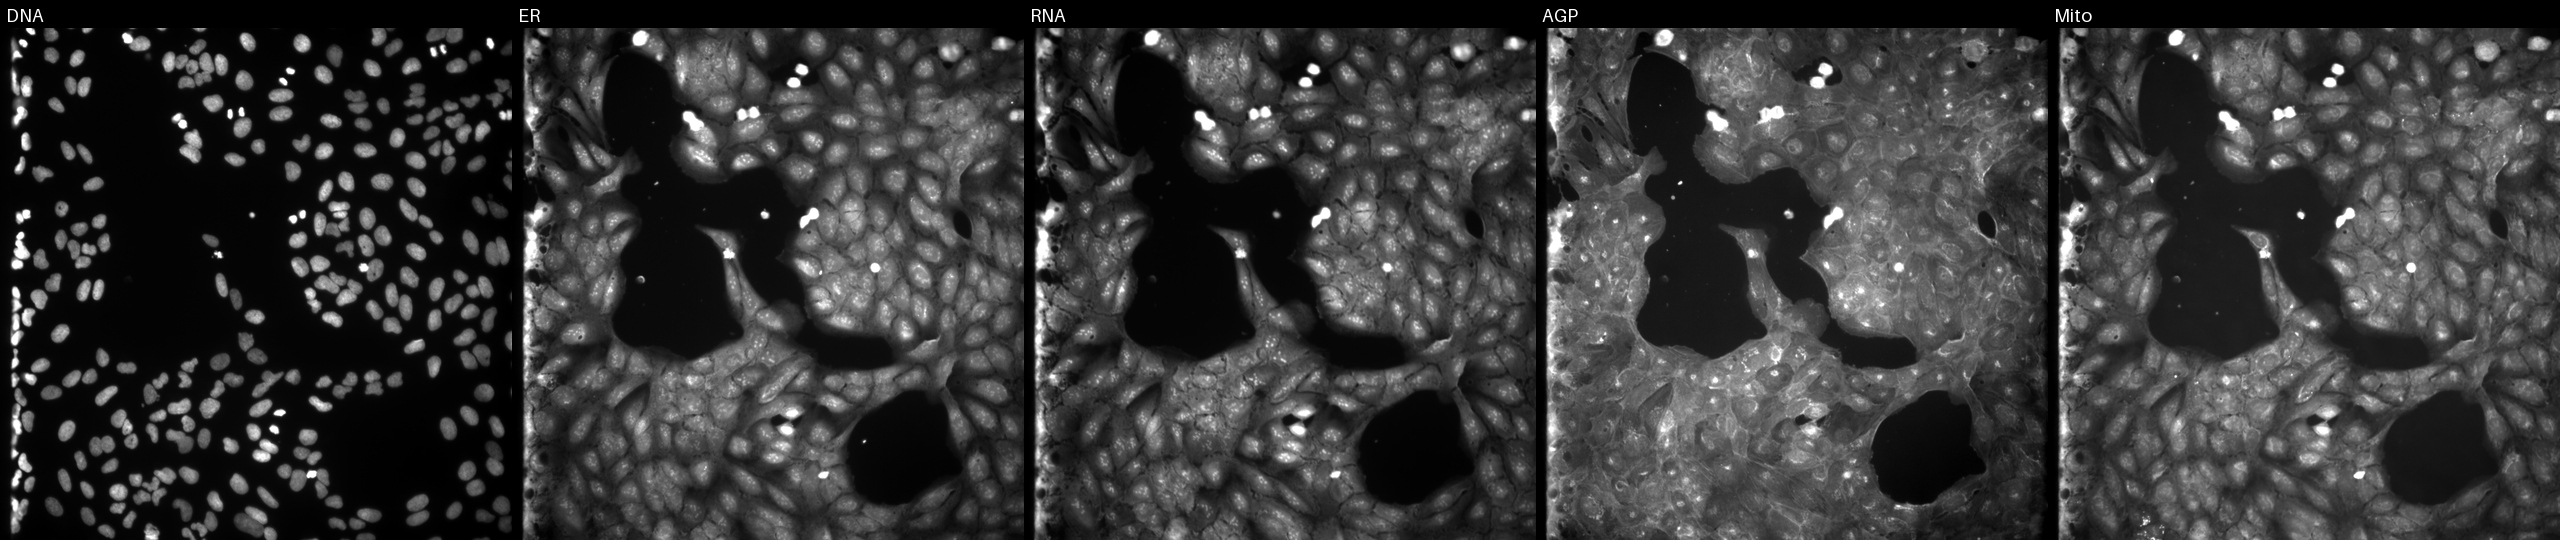
JUMP Cell Painting — COMPOUND plate. U2OS cells perturbed with a small-molecule compound (InChIKey IGZHOJVHMBULCK-UHFFFAOYSA-N) (JUMP id JCP2022_035000). From left to right: DNA, ER, RNA, AGP, and Mito.